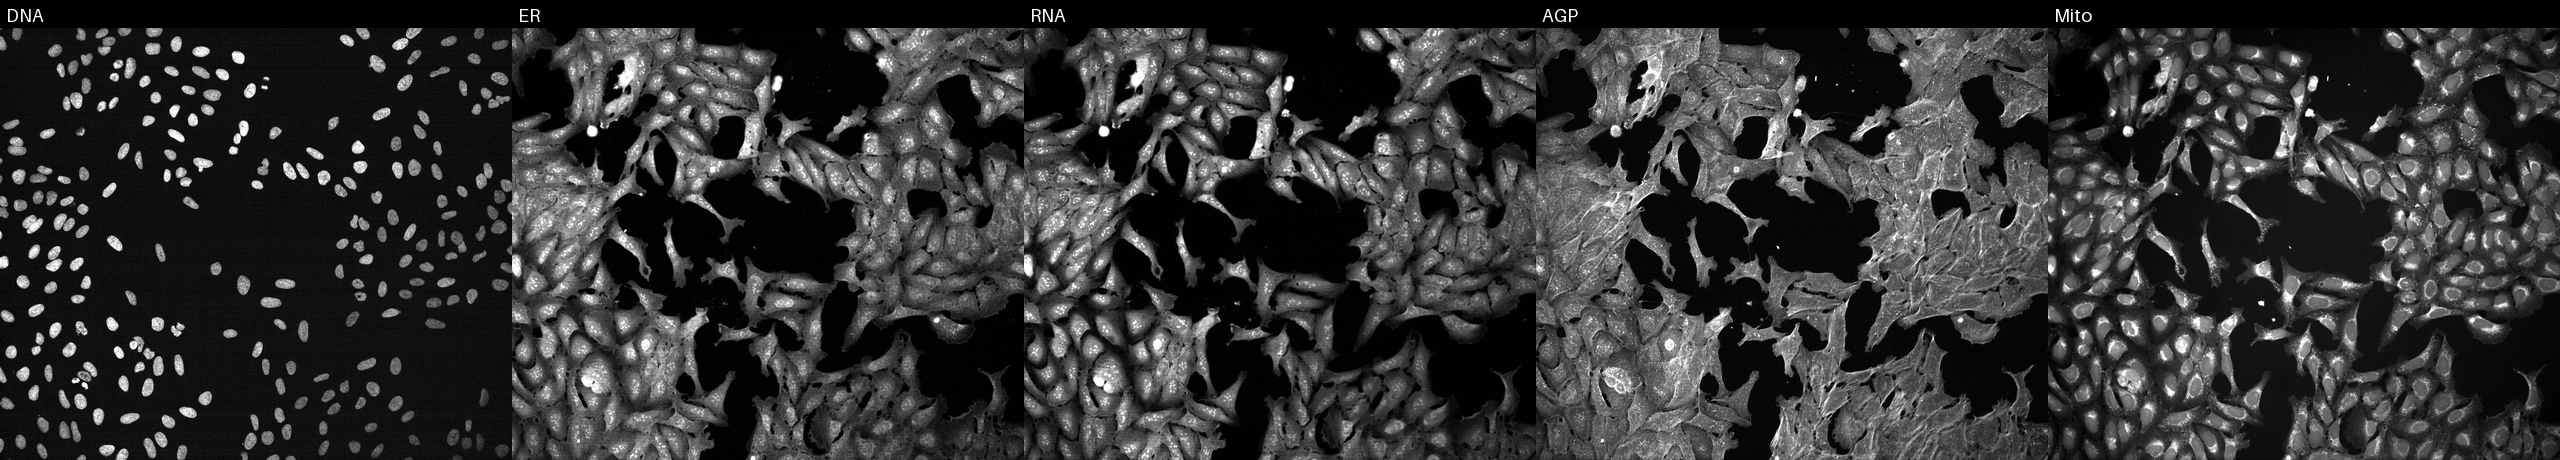
This image strip shows the five Cell Painting channels for a single field of U2OS cells exposed to DMSO alone as a negative control. The five panels, left to right, show DNA (nuclei); ER (endoplasmic reticulum); RNA (nucleoli and cytoplasmic RNA); AGP (actin cytoskeleton, Golgi, and plasma membrane); Mito (mitochondria).